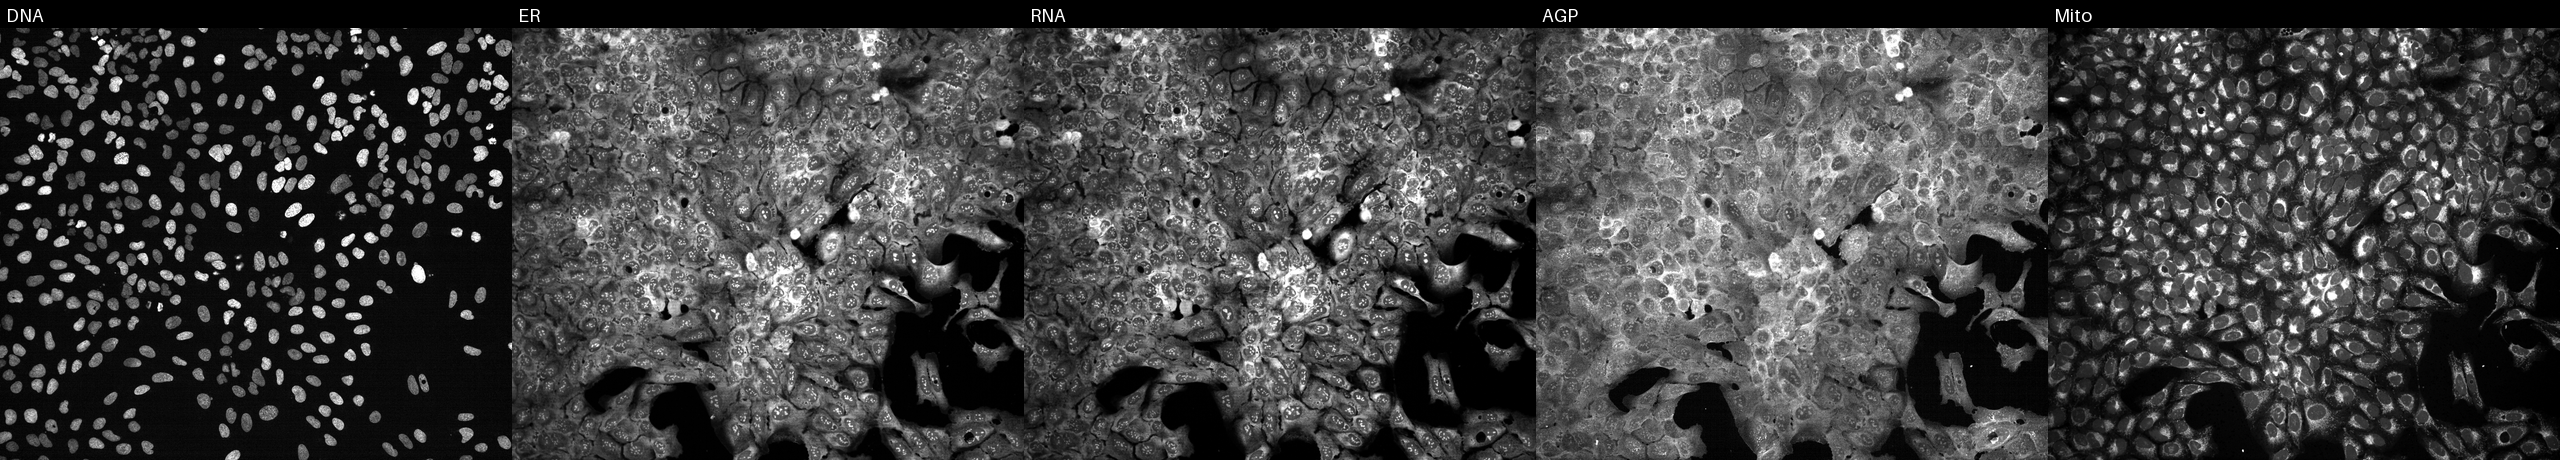
This image strip shows the five Cell Painting channels for a single field of U2OS cells with CYP4F11 knocked out by CRISPR (JUMP id JCP2022_801652). The five panels, left to right, show DNA, ER, RNA, AGP, and Mito. Source 13, plate CP-CC9-R3-02, well I13.